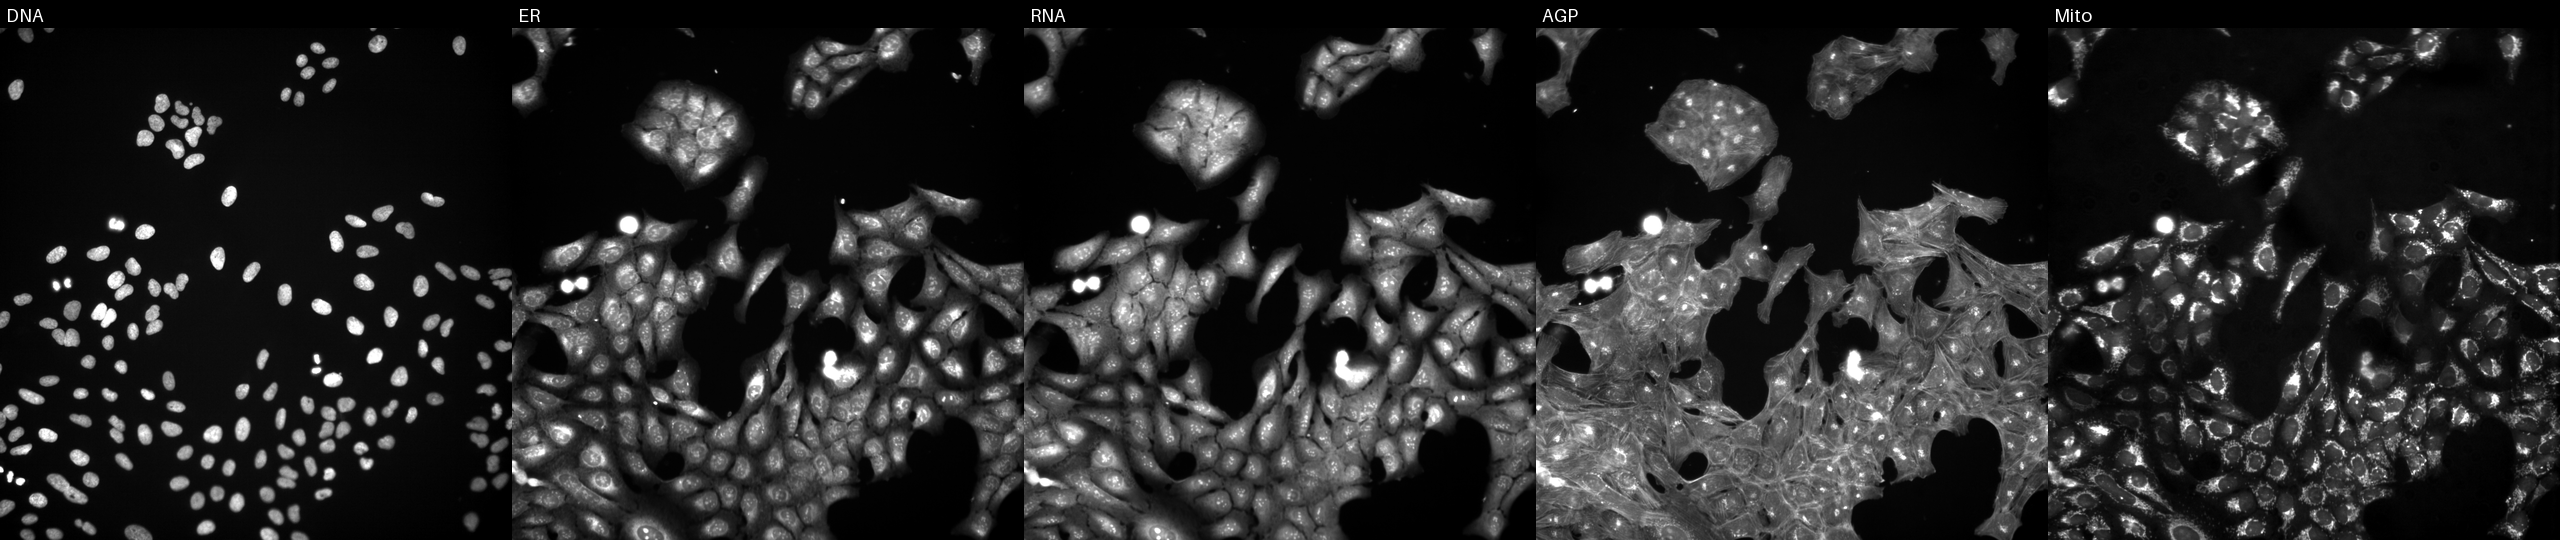
High-content fluorescence microscopy (Cell Painting). Cell line: U2OS. Perturbation: perturbed with a small-molecule compound (JUMP id JCP2022_062023). Panels show, left to right, DNA, ER, RNA, AGP, and Mito.